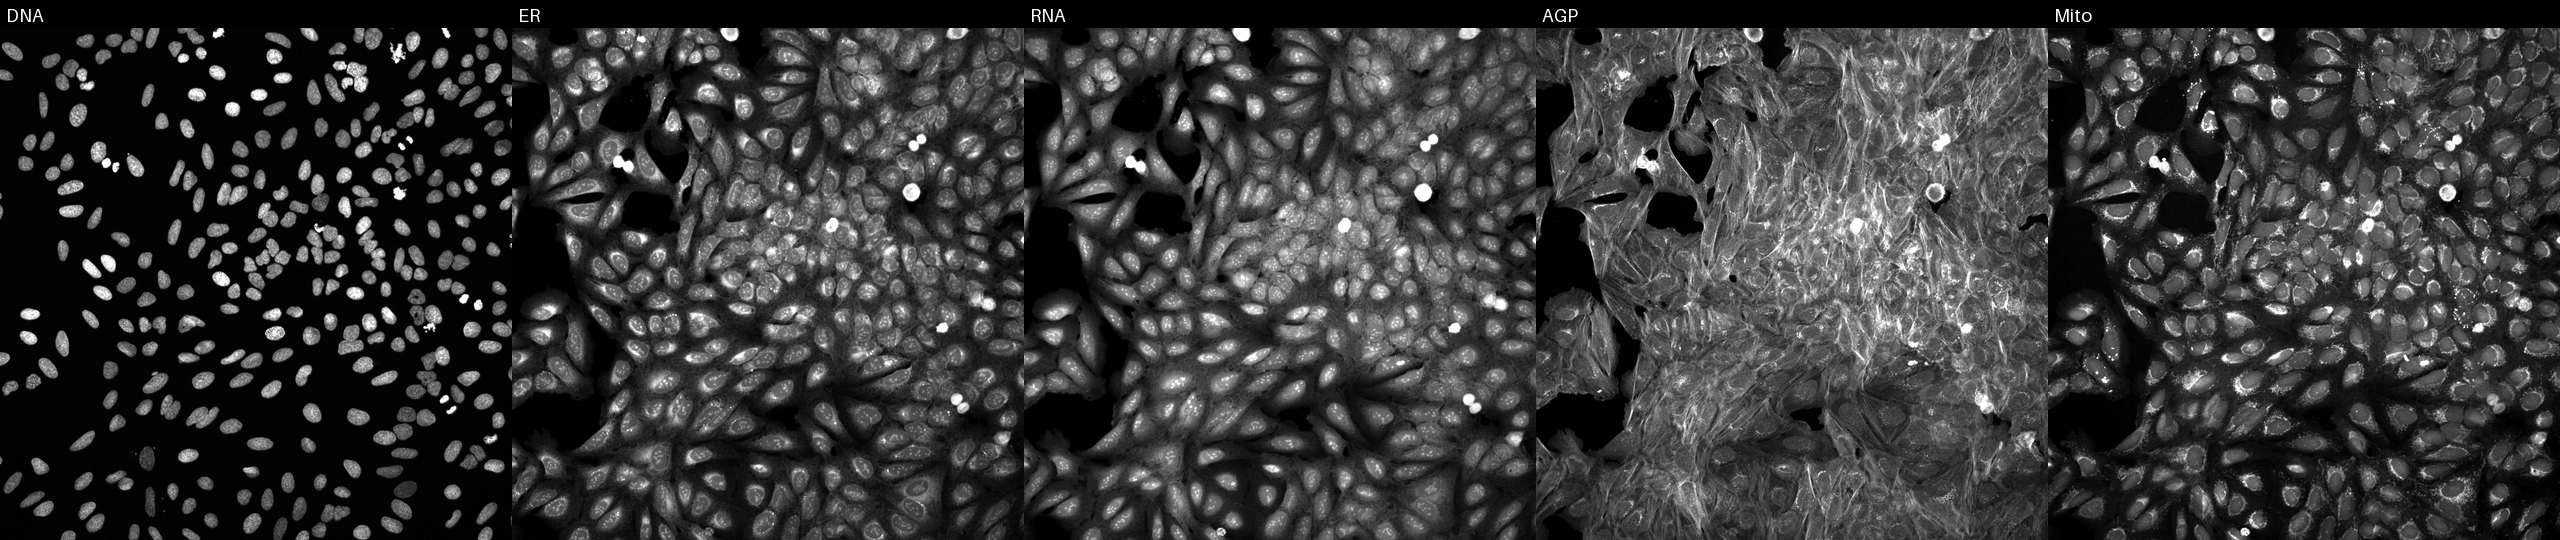
Panels show, left to right, Hoechst 33342, concanavalin A, SYTO 14, phalloidin and WGA, MitoTracker. U2OS osteosarcoma cells treated with a small-molecule compound (InChIKey KXDROGADUISDGY-UHFFFAOYSA-N) (JUMP id JCP2022_047559). Cell Painting assay, JUMP-CP dataset.